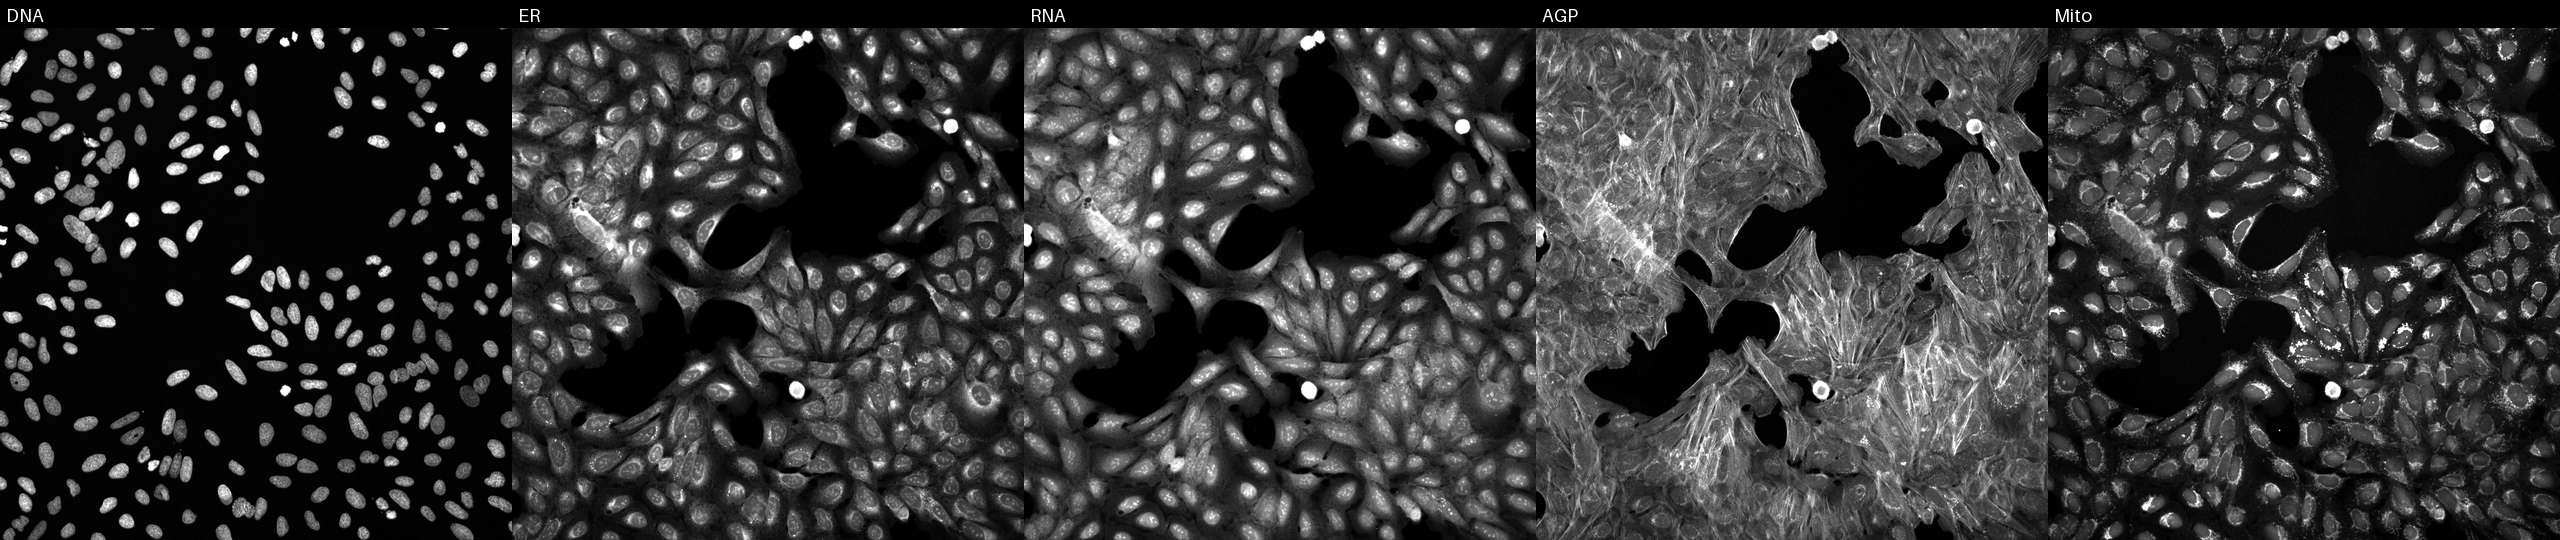
High-content fluorescence microscopy (Cell Painting). Cell line: U2OS. Perturbation: exposed to DMSO alone as a negative control (JUMP id JCP2022_033924). Channels (left→right): DNA (nuclei); ER (endoplasmic reticulum); RNA (nucleoli and cytoplasmic RNA); AGP (actin cytoskeleton, Golgi, and plasma membrane); Mito (mitochondria).